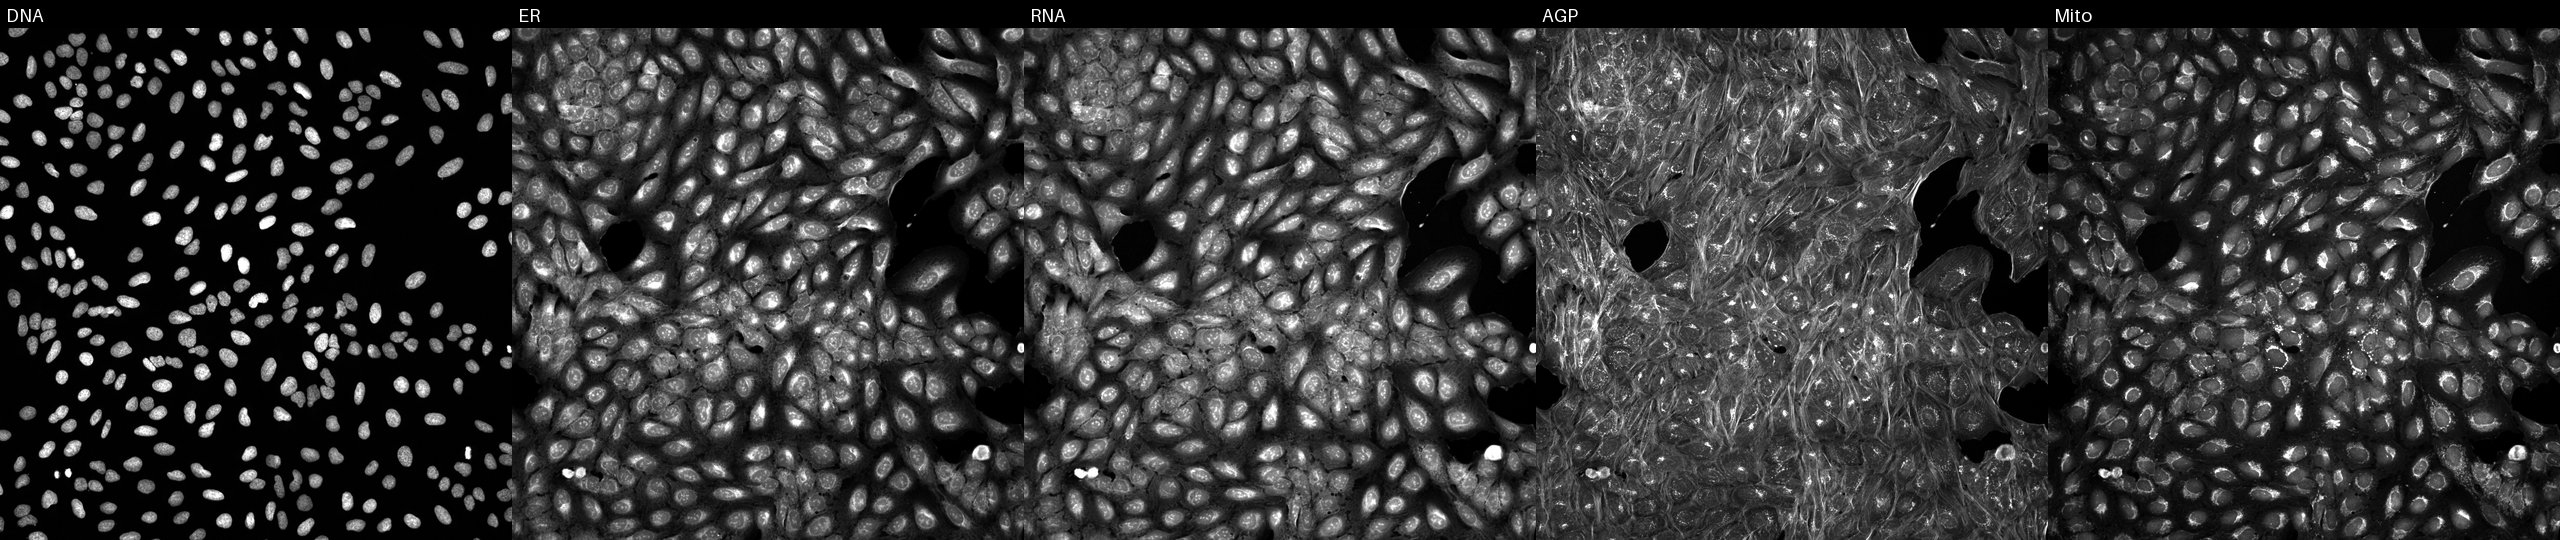
U2OS cells, Cell Painting assay, treated with a small-molecule compound (InChIKey FHPOTBQOUBMMCI-UHFFFAOYSA-N). Channels (left→right): DNA, ER, RNA, AGP, and Mito. Each panel is percentile-stretched 16-bit fluorescence. Source 5, plate ACPJUM032, well E14.